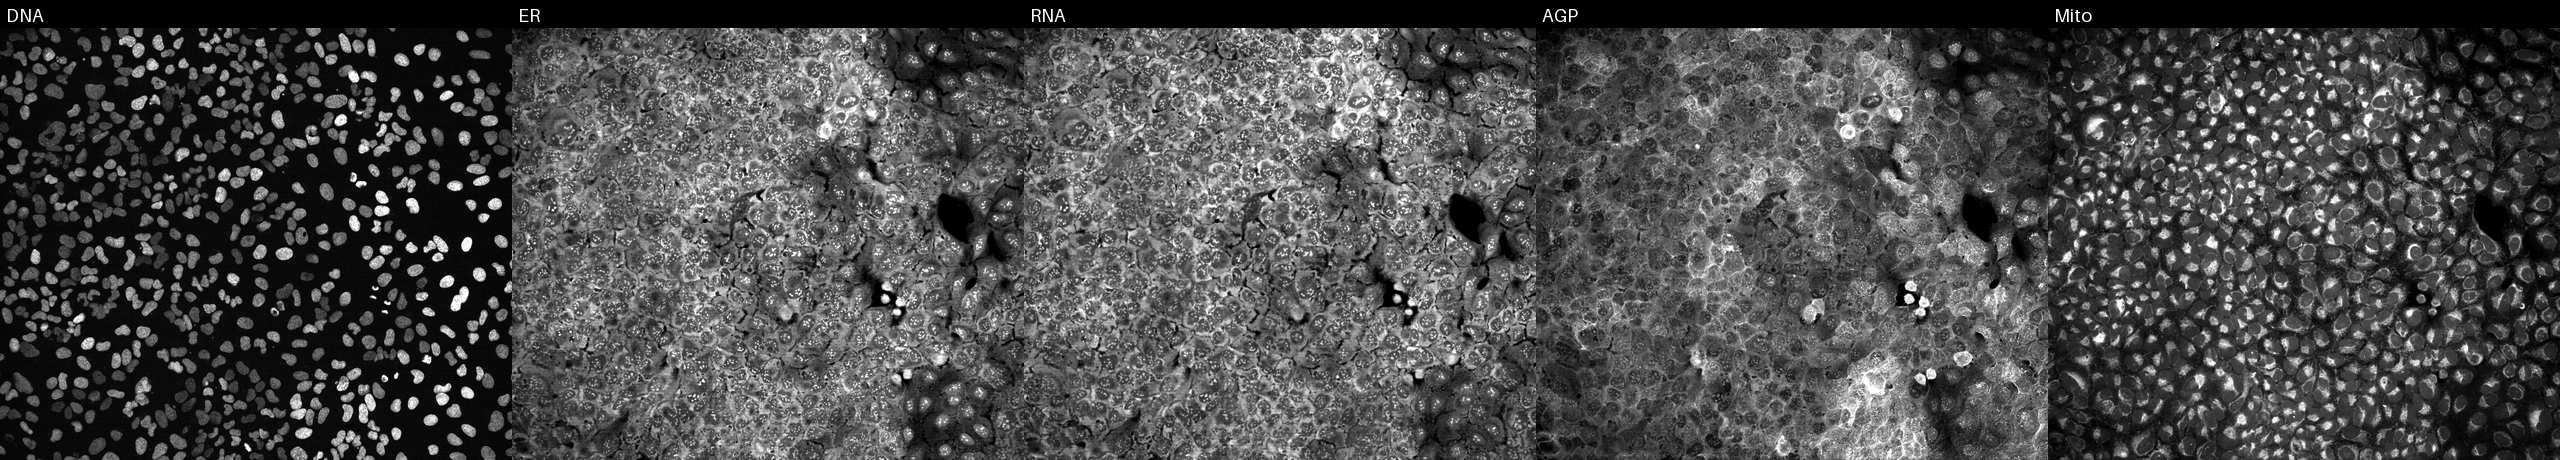
U2OS cells, Cell Painting assay, CRISPR-edited to disrupt UGT8. Channels (left→right): DNA (nuclei); ER (endoplasmic reticulum); RNA (nucleoli and cytoplasmic RNA); AGP (actin cytoskeleton, Golgi, and plasma membrane); Mito (mitochondria). Each panel is percentile-stretched 16-bit fluorescence. Source 13, plate CP-CC9-R4-04, well F12.